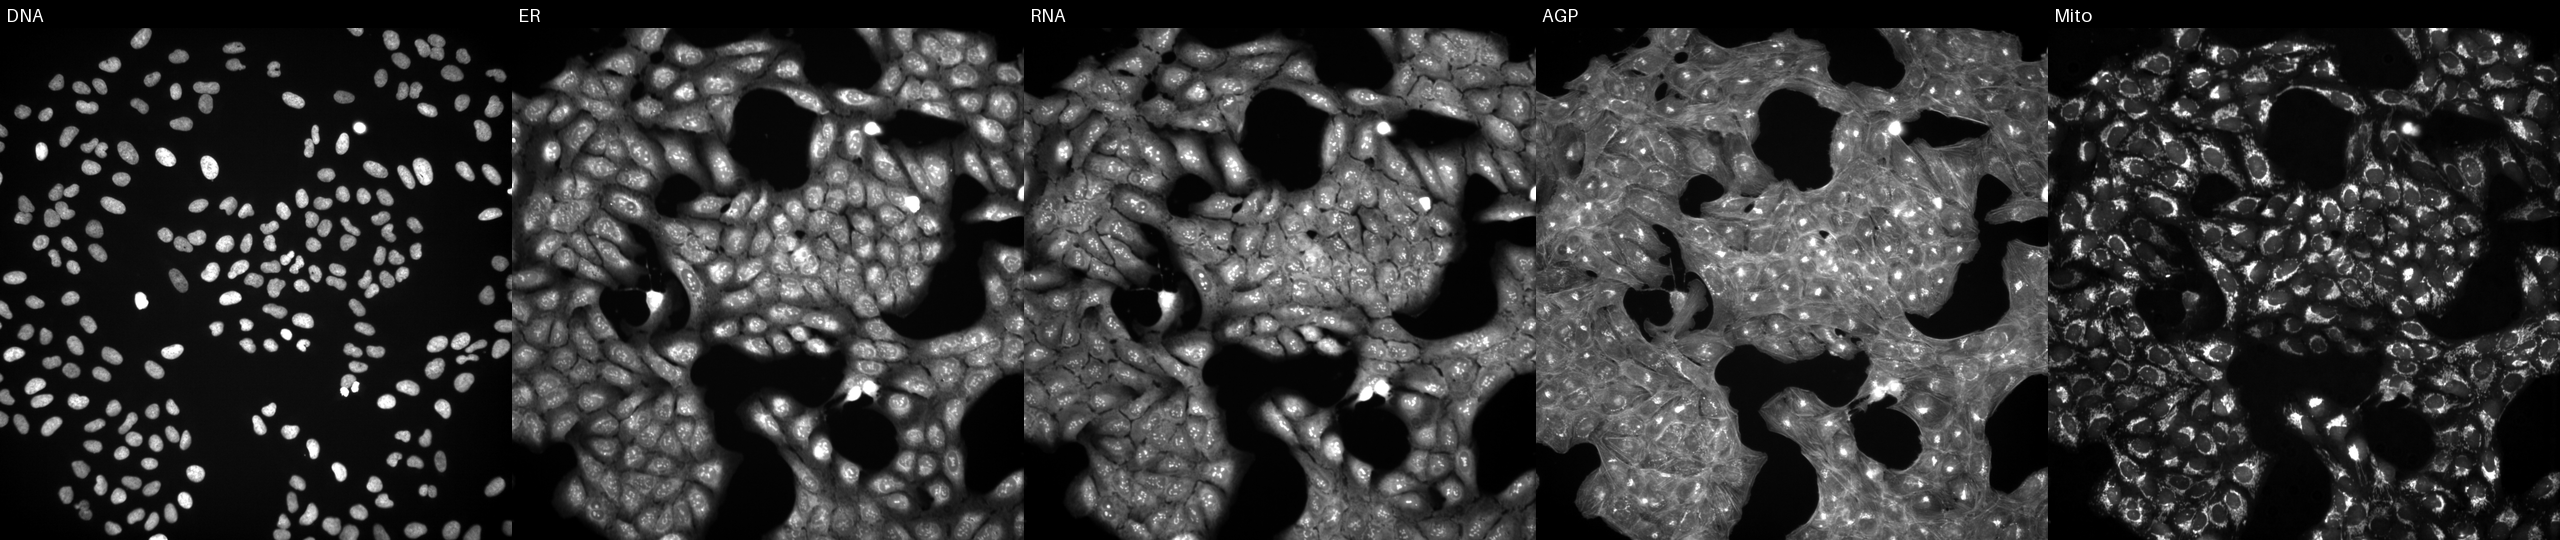
JUMP Cell Painting — TARGET2 plate. U2OS cells exposed to a small-molecule compound (InChIKey XSDQTOBWRPYKKA-UHFFFAOYSA-N) (JUMP id JCP2022_105696). Panels show, left to right, DNA, ER, RNA, AGP, and Mito.